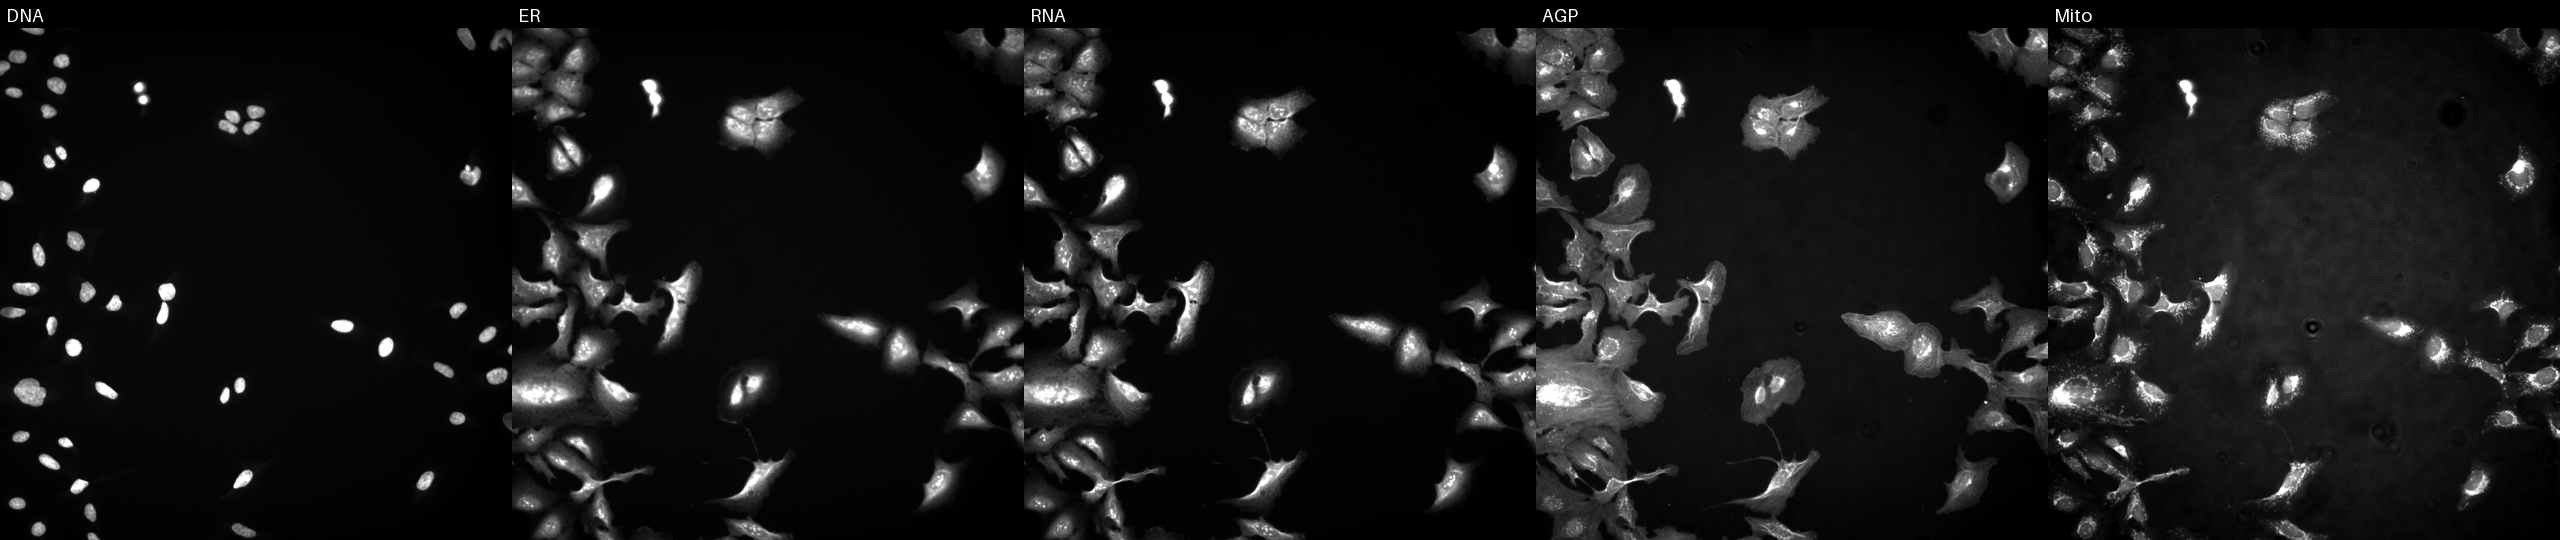
Five-channel Cell Painting image of U2OS cells overexpressing ZNF550 via ORF transduction. From left to right: Hoechst 33342, concanavalin A, SYTO 14, phalloidin and WGA, MitoTracker.